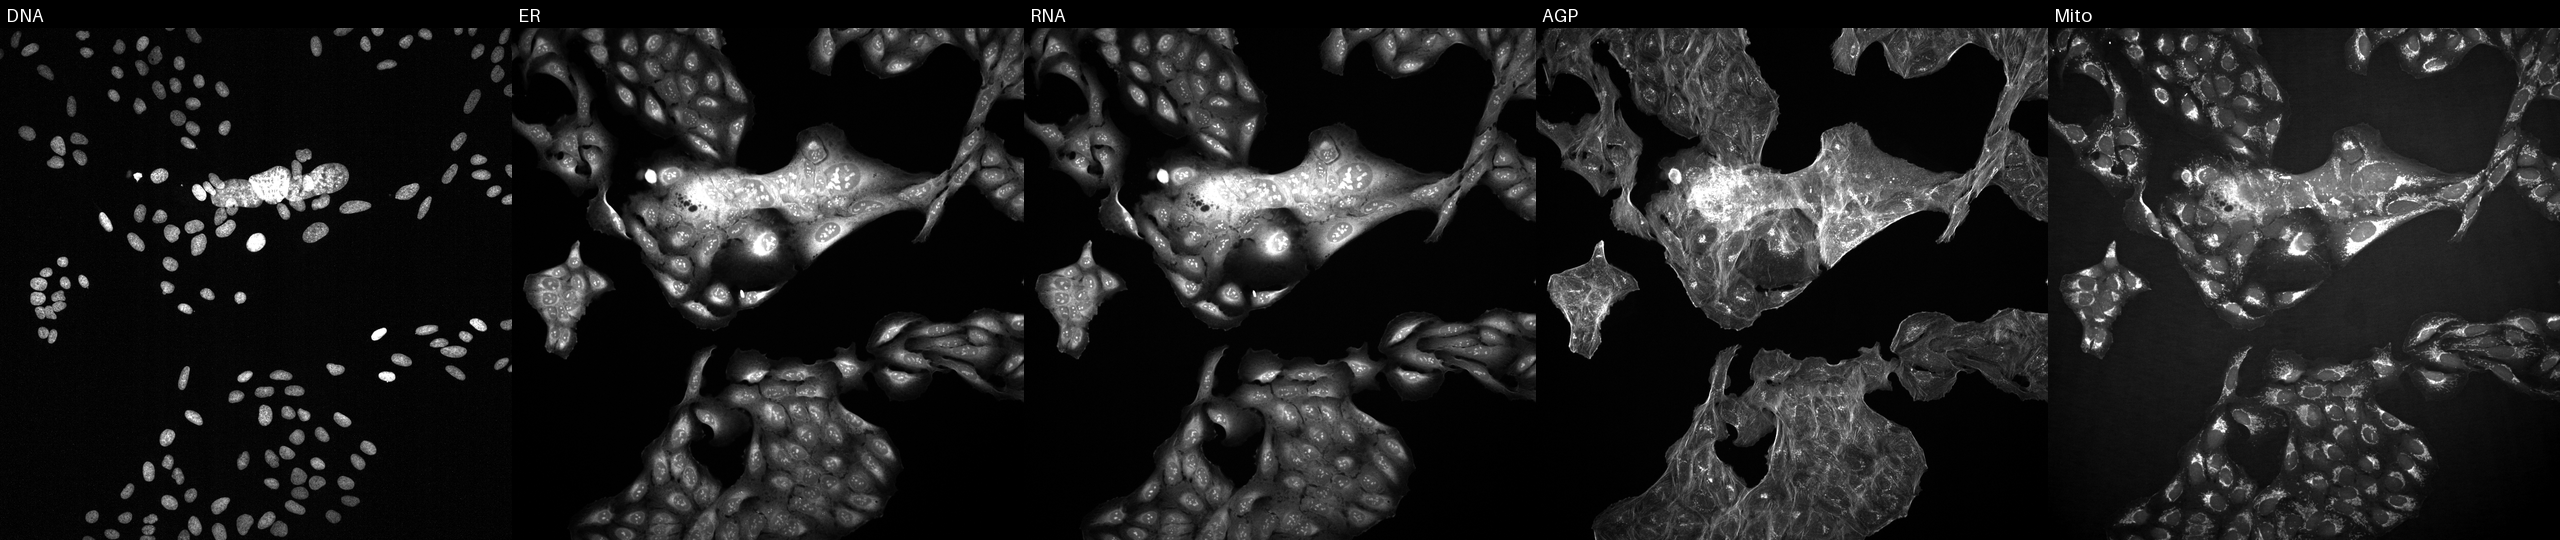
U2OS cells, Cell Painting assay, treated with a small-molecule compound (InChIKey KXDROGADUISDGY-UHFFFAOYSA-N) (JUMP id JCP2022_047559). Panels show, left to right, DNA, ER, RNA, AGP, and Mito. Each panel is percentile-stretched 16-bit fluorescence.